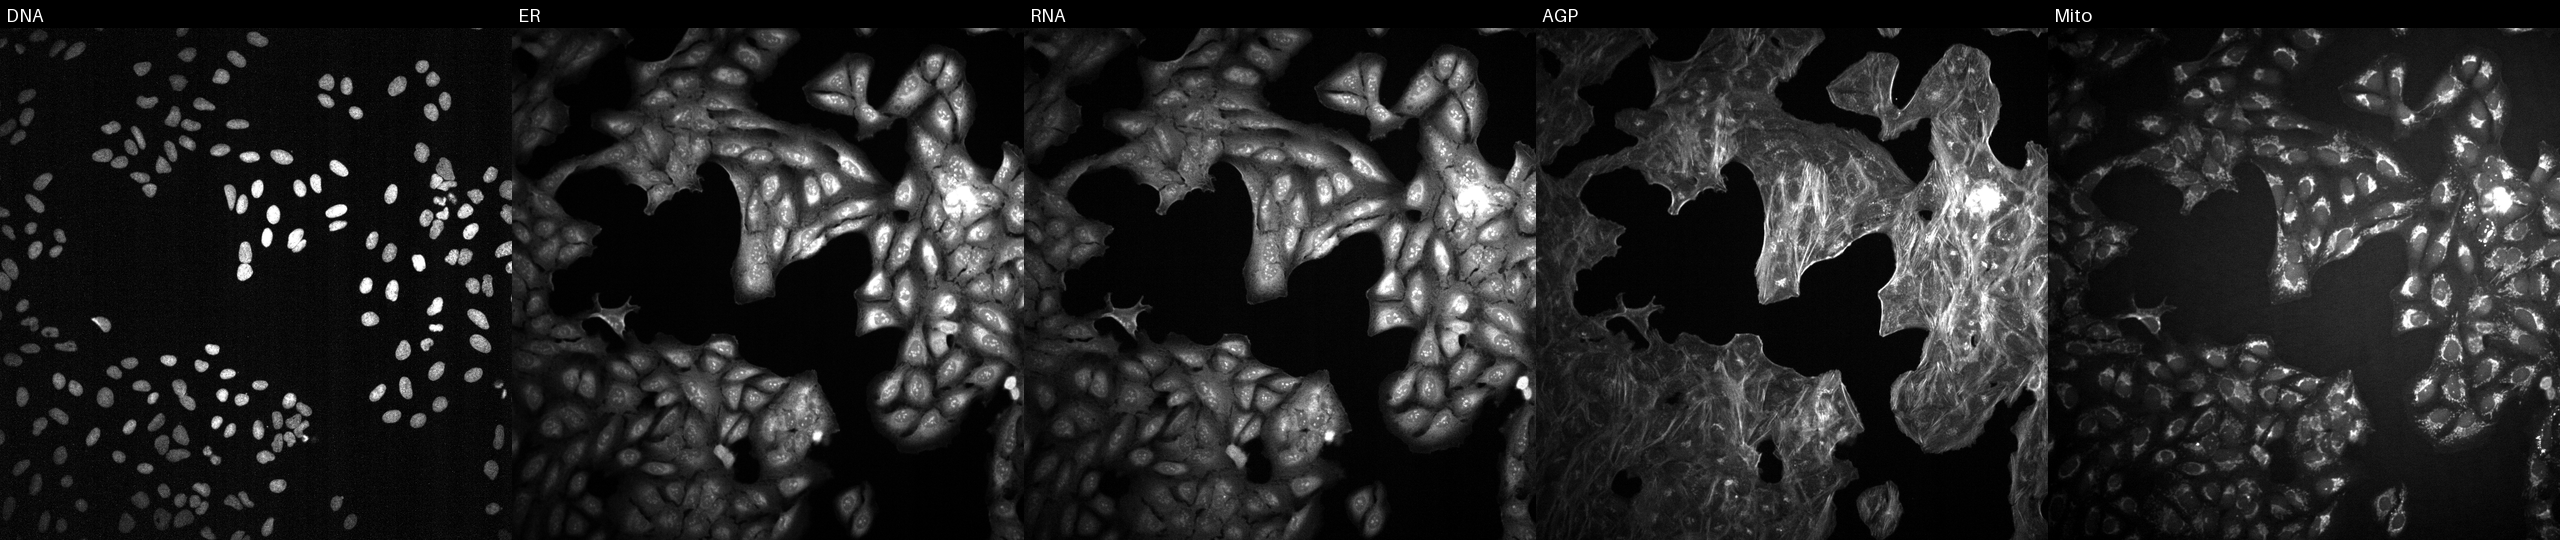
High-content fluorescence microscopy (Cell Painting). Cell line: U2OS. Perturbation: treated with a small-molecule compound (InChIKey JYLNVJYYQQXNEK-UHFFFAOYSA-N). The five panels, left to right, show Hoechst 33342, concanavalin A, SYTO 14, phalloidin and WGA, MitoTracker.